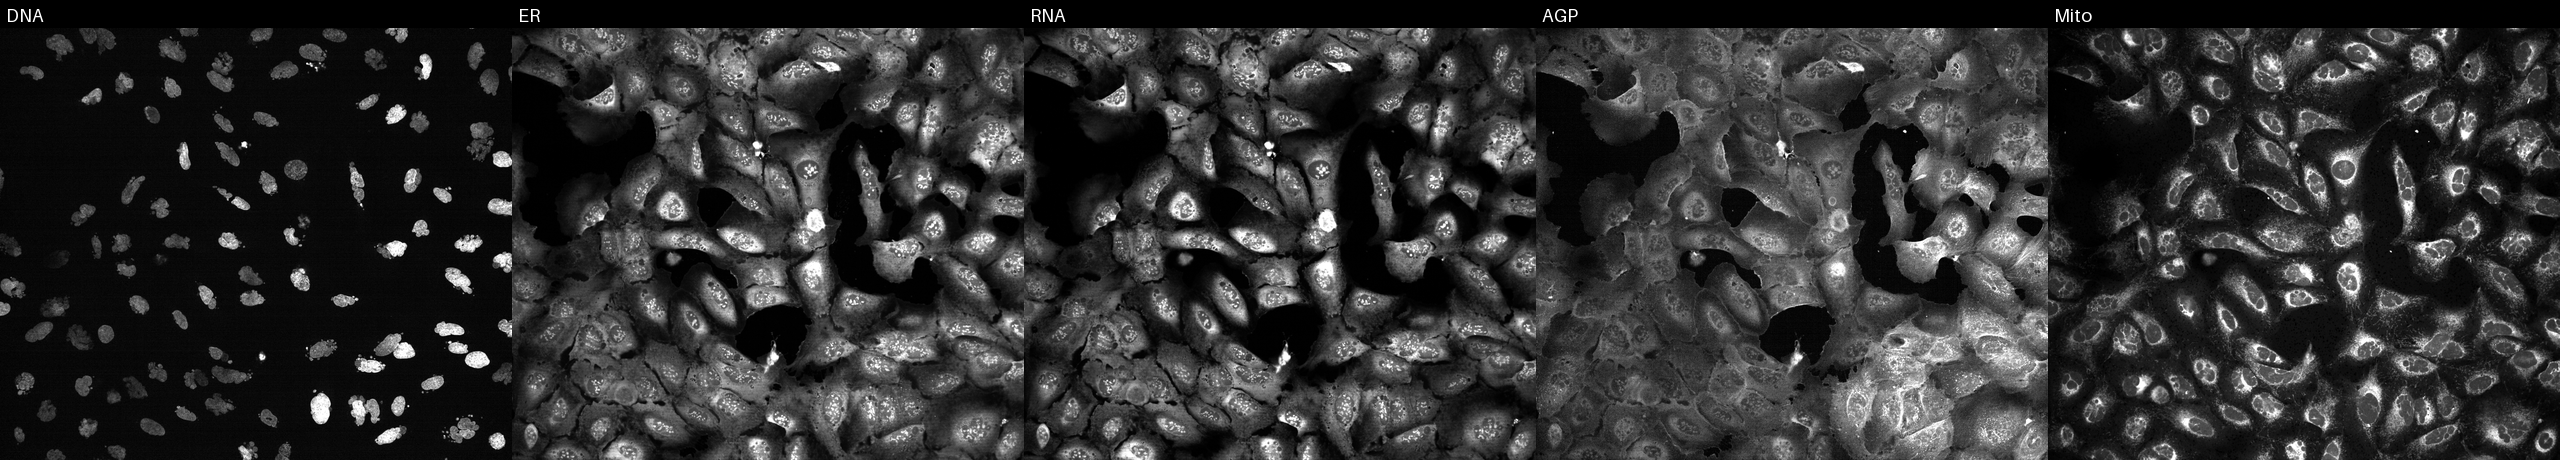
U2OS cells, Cell Painting assay, exposed to the positive-control compound AMG900. Channels (left→right): Hoechst 33342, concanavalin A, SYTO 14, phalloidin and WGA, MitoTracker. Each panel is percentile-stretched 16-bit fluorescence.